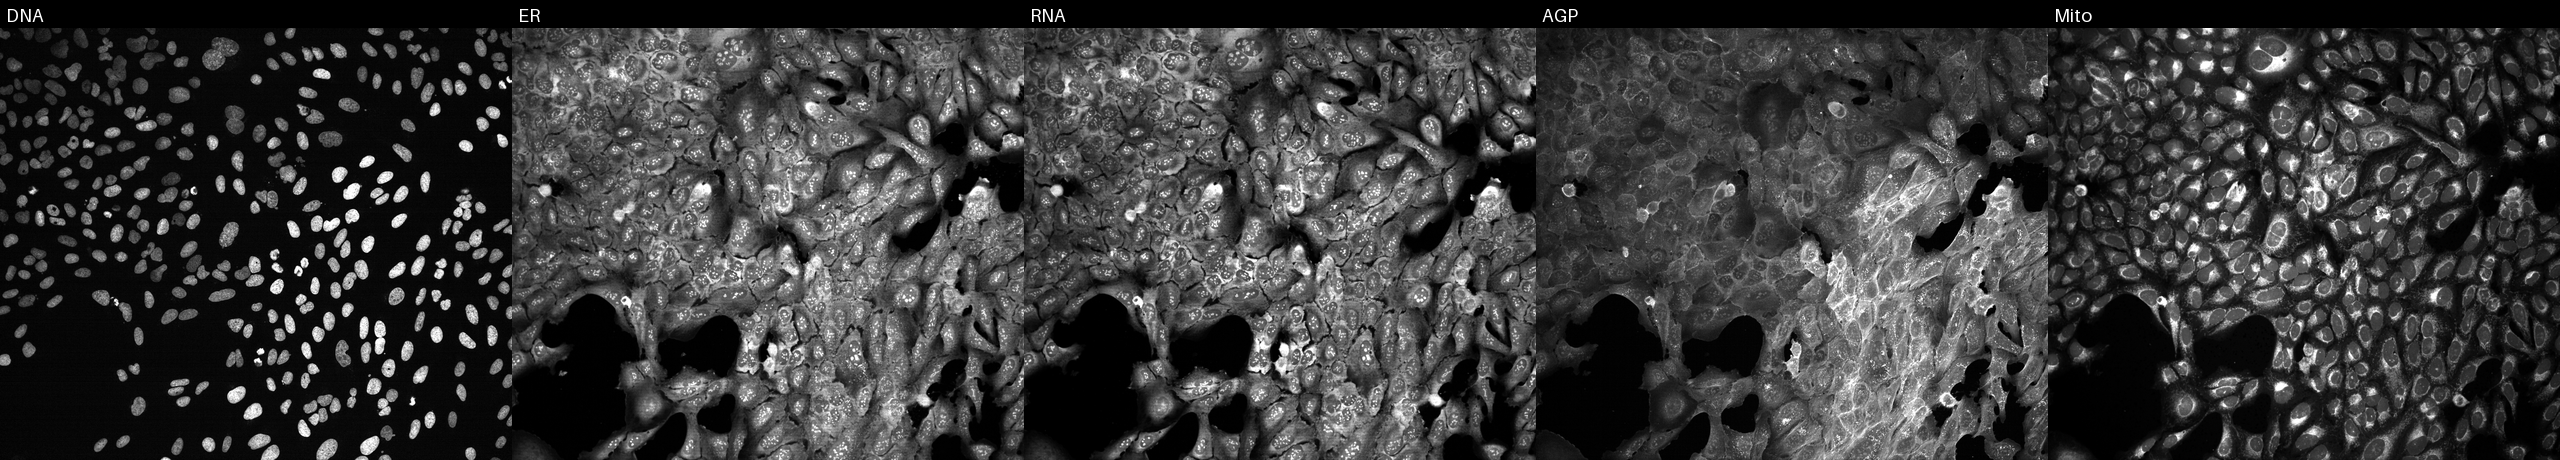
This image strip shows the five Cell Painting channels for a single field of U2OS cells CRISPR-edited to disrupt METAP1D (JUMP id JCP2022_804137). From left to right: DNA (nuclei); ER (endoplasmic reticulum); RNA (nucleoli and cytoplasmic RNA); AGP (actin cytoskeleton, Golgi, and plasma membrane); Mito (mitochondria).